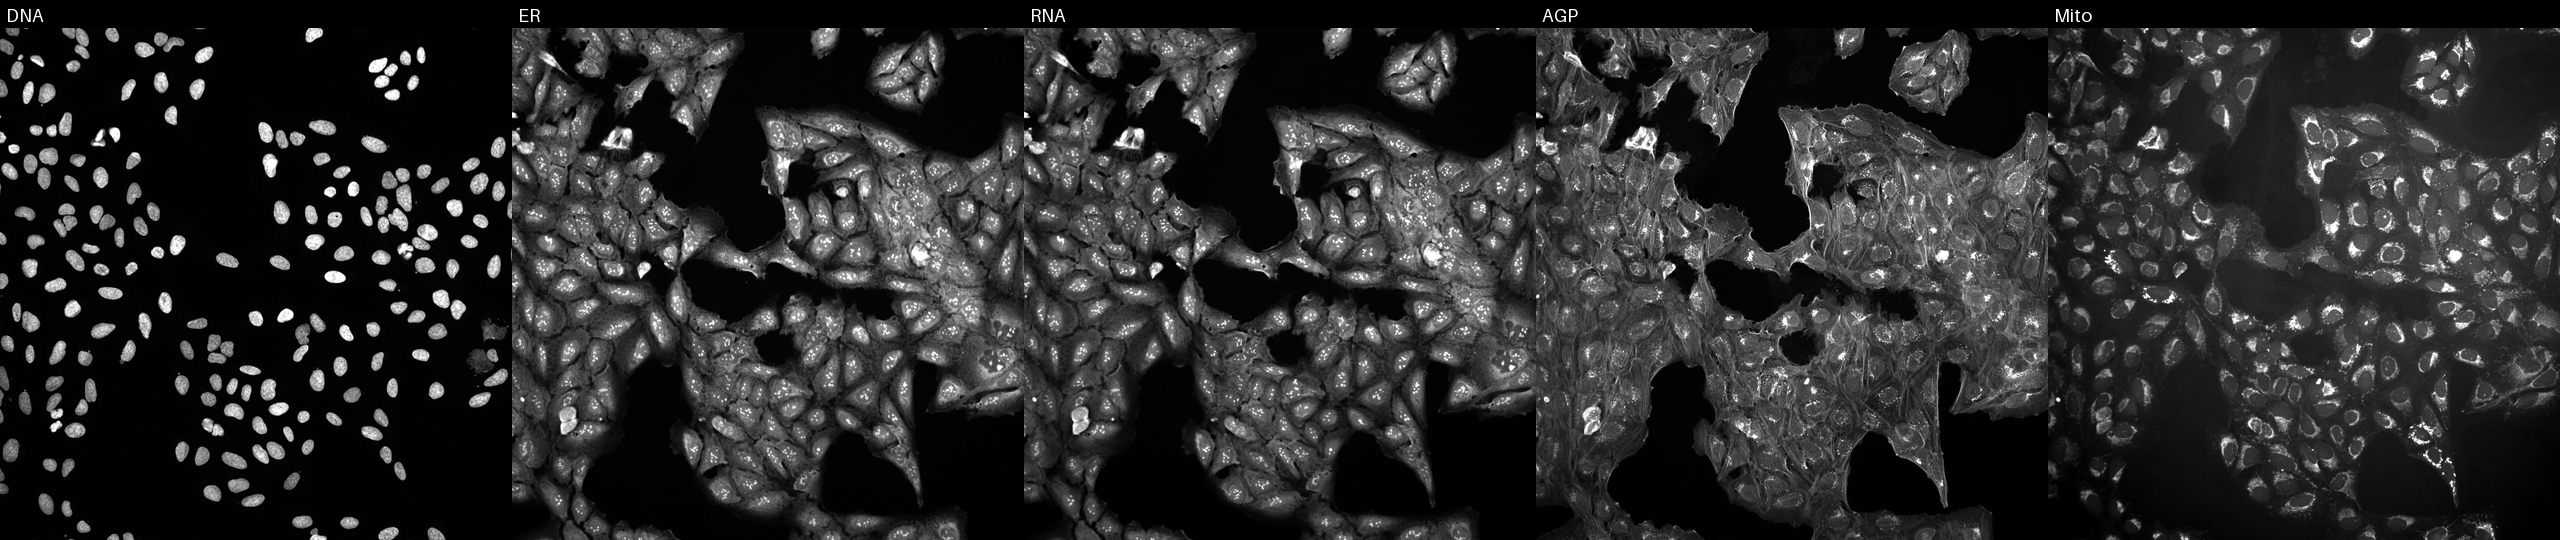
U2OS cells, Cell Painting assay, perturbed with a small-molecule compound (InChIKey UEHDTIARTHCVPF-UHFFFAOYSA-N) [SMILES: COc1ccc(C(=O)N2CCC(Oc3cccc(C)n3)C2)cc1F]. Channels (left→right): DNA (nuclei); ER (endoplasmic reticulum); RNA (nucleoli and cytoplasmic RNA); AGP (actin cytoskeleton, Golgi, and plasma membrane); Mito (mitochondria). Each panel is percentile-stretched 16-bit fluorescence. Source 10, plate Dest210531-152149, well J07.